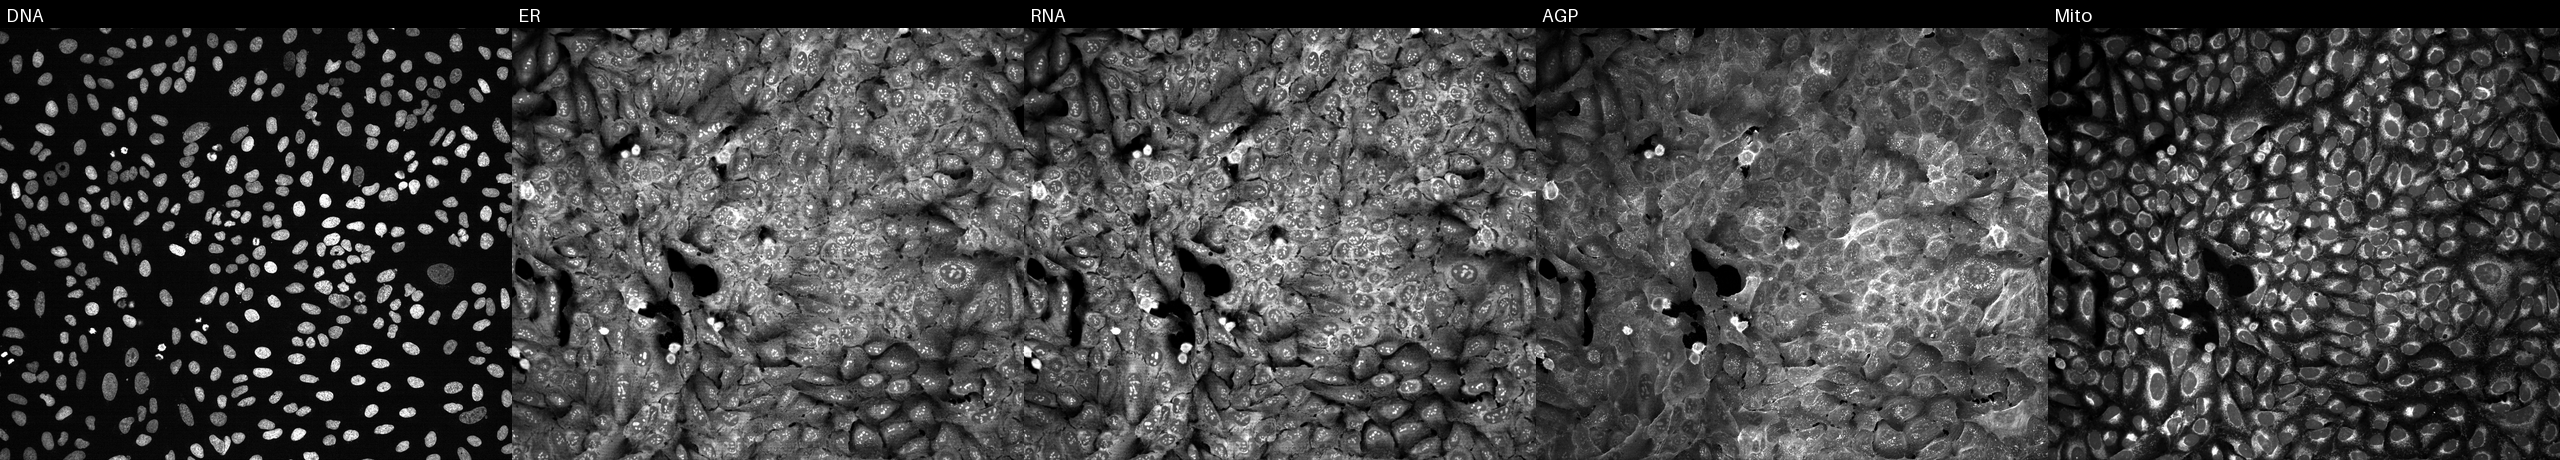
U2OS cells, Cell Painting assay, with DHH knocked out by CRISPR (JUMP id JCP2022_801785). The five panels, left to right, show Hoechst 33342, concanavalin A, SYTO 14, phalloidin and WGA, MitoTracker. Each panel is percentile-stretched 16-bit fluorescence.